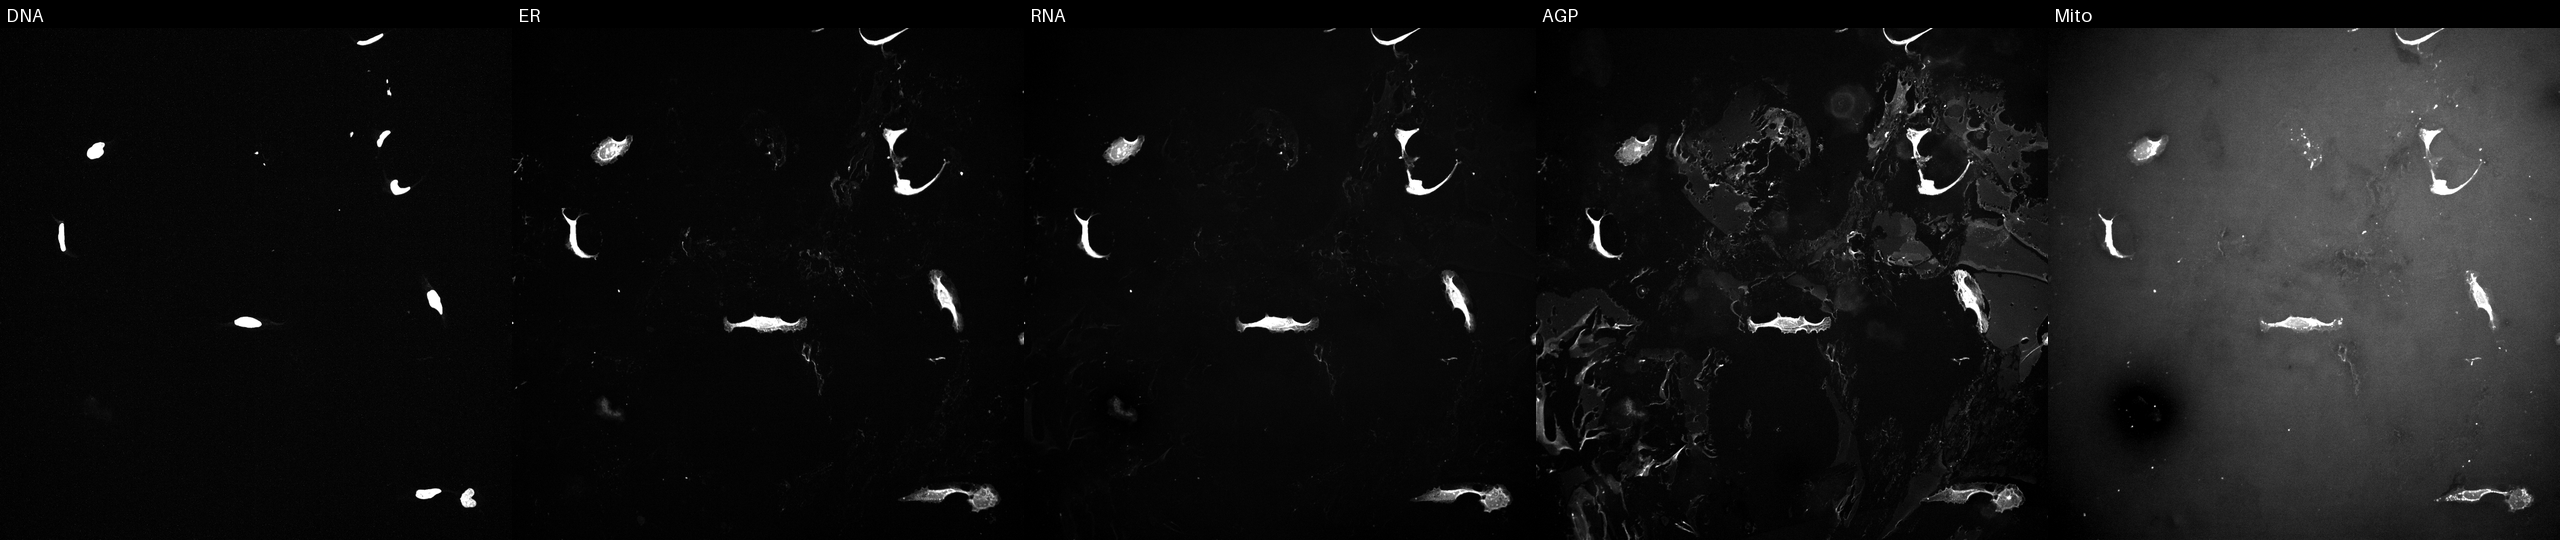
This image strip shows the five Cell Painting channels for a single field of U2OS cells exposed to a small-molecule compound (InChIKey YKJYKKNCCRKFSL-UHFFFAOYSA-N) [SMILES: COc1ccc(CC2NCC(O)C2OC(C)=O)cc1]. Channels (left→right): DNA (nuclei); ER (endoplasmic reticulum); RNA (nucleoli and cytoplasmic RNA); AGP (actin cytoskeleton, Golgi, and plasma membrane); Mito (mitochondria). Source 10, plate Dest210727-153003, well L09.